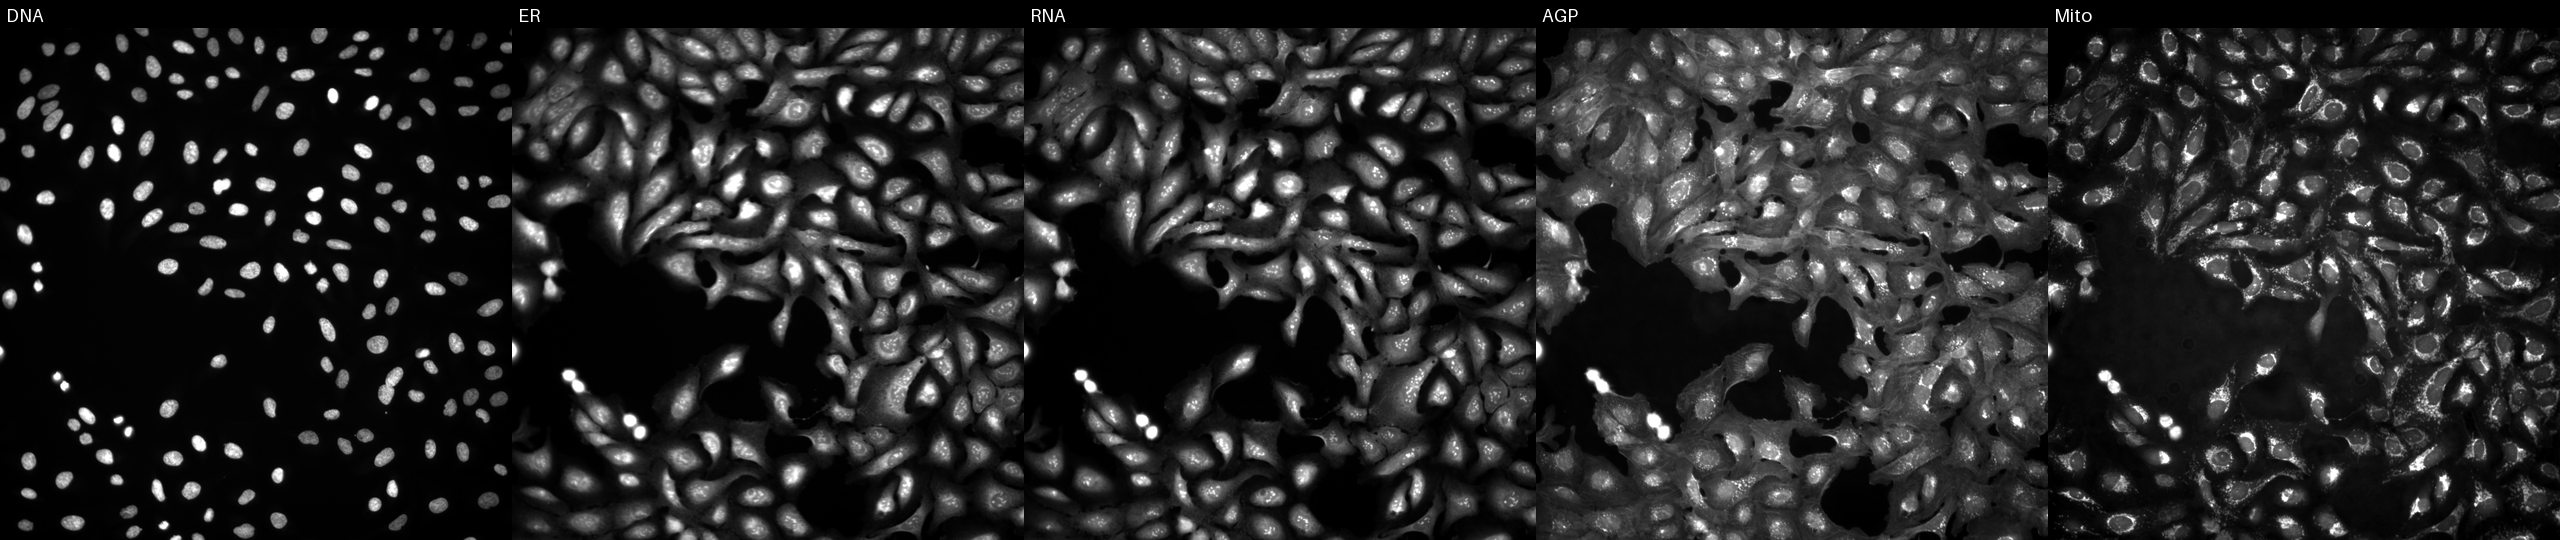
U2OS cells, Cell Painting assay, untreated (empty-well control). From left to right: DNA (nuclei); ER (endoplasmic reticulum); RNA (nucleoli and cytoplasmic RNA); AGP (actin cytoskeleton, Golgi, and plasma membrane); Mito (mitochondria). Each panel is percentile-stretched 16-bit fluorescence. Source 4, plate BR00124793, well K02.